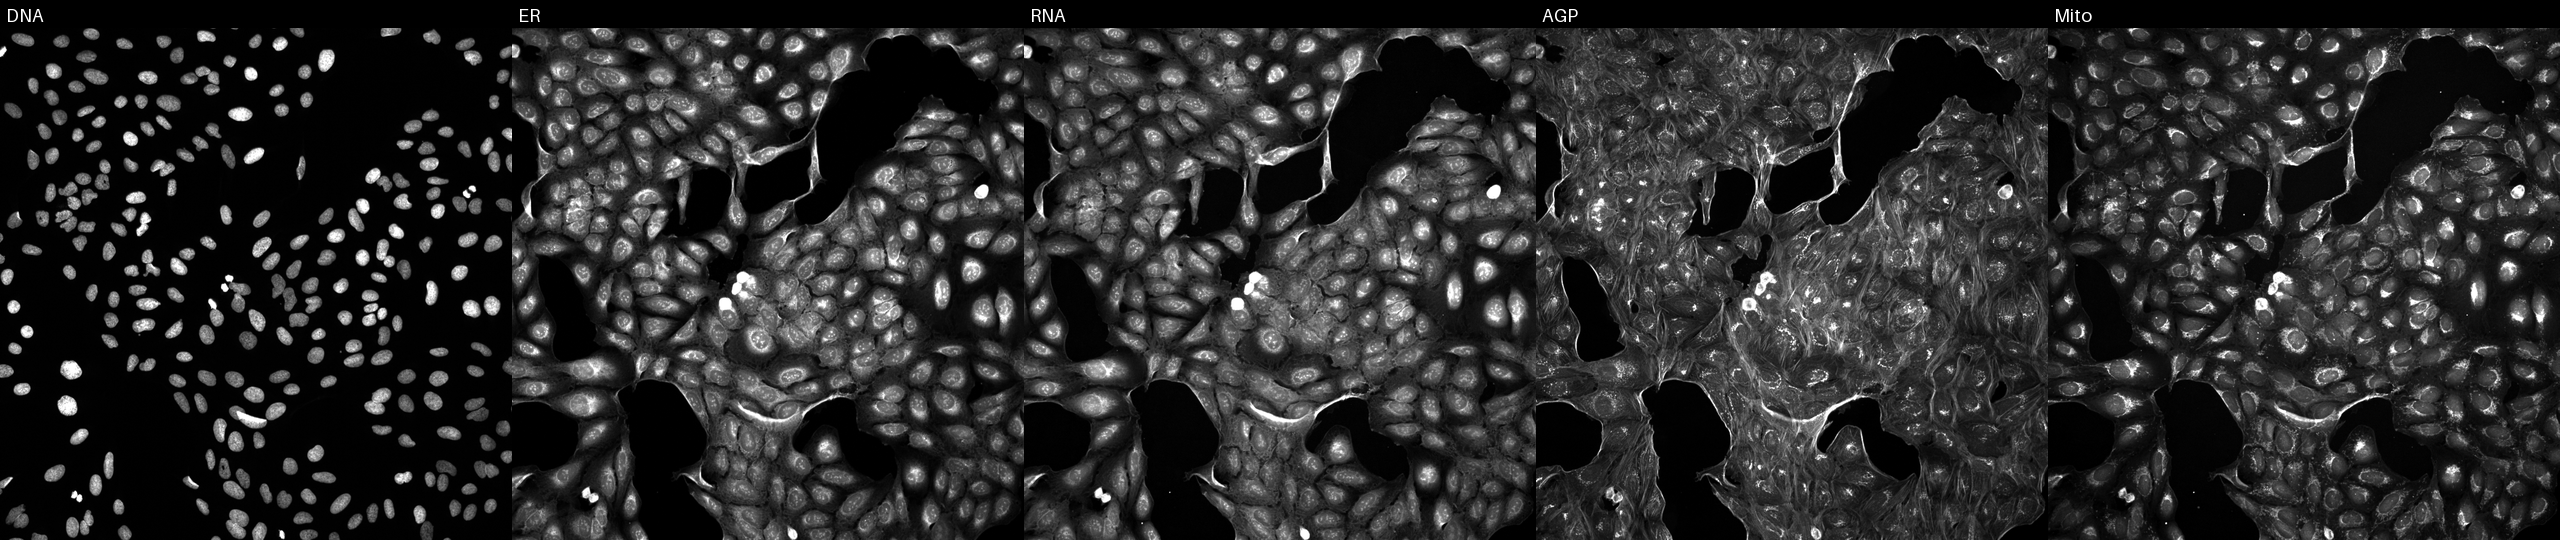
JUMP Cell Painting — TARGET2 plate. U2OS cells treated with a small-molecule compound (JUMP id JCP2022_087474). Channels (left→right): DNA, ER, RNA, AGP, and Mito. Source 5, plate ACPJUM032, well C06.